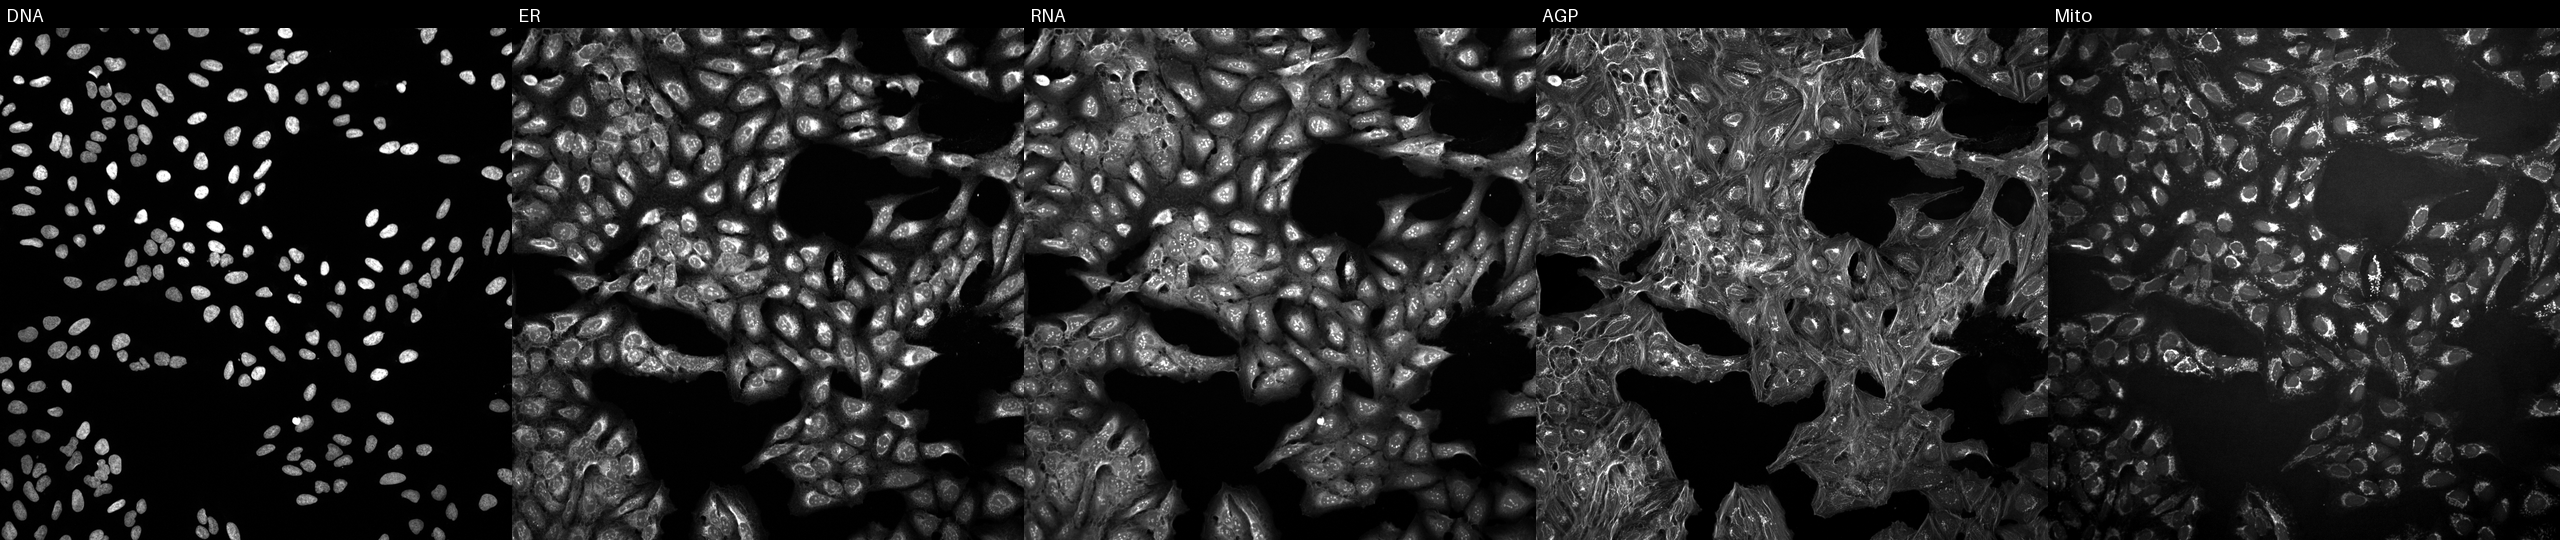
JUMP Cell Painting — COMPOUND plate. U2OS cells treated with a small-molecule compound (JUMP id JCP2022_069631). Channels (left→right): DNA (nuclei); ER (endoplasmic reticulum); RNA (nucleoli and cytoplasmic RNA); AGP (actin cytoskeleton, Golgi, and plasma membrane); Mito (mitochondria).